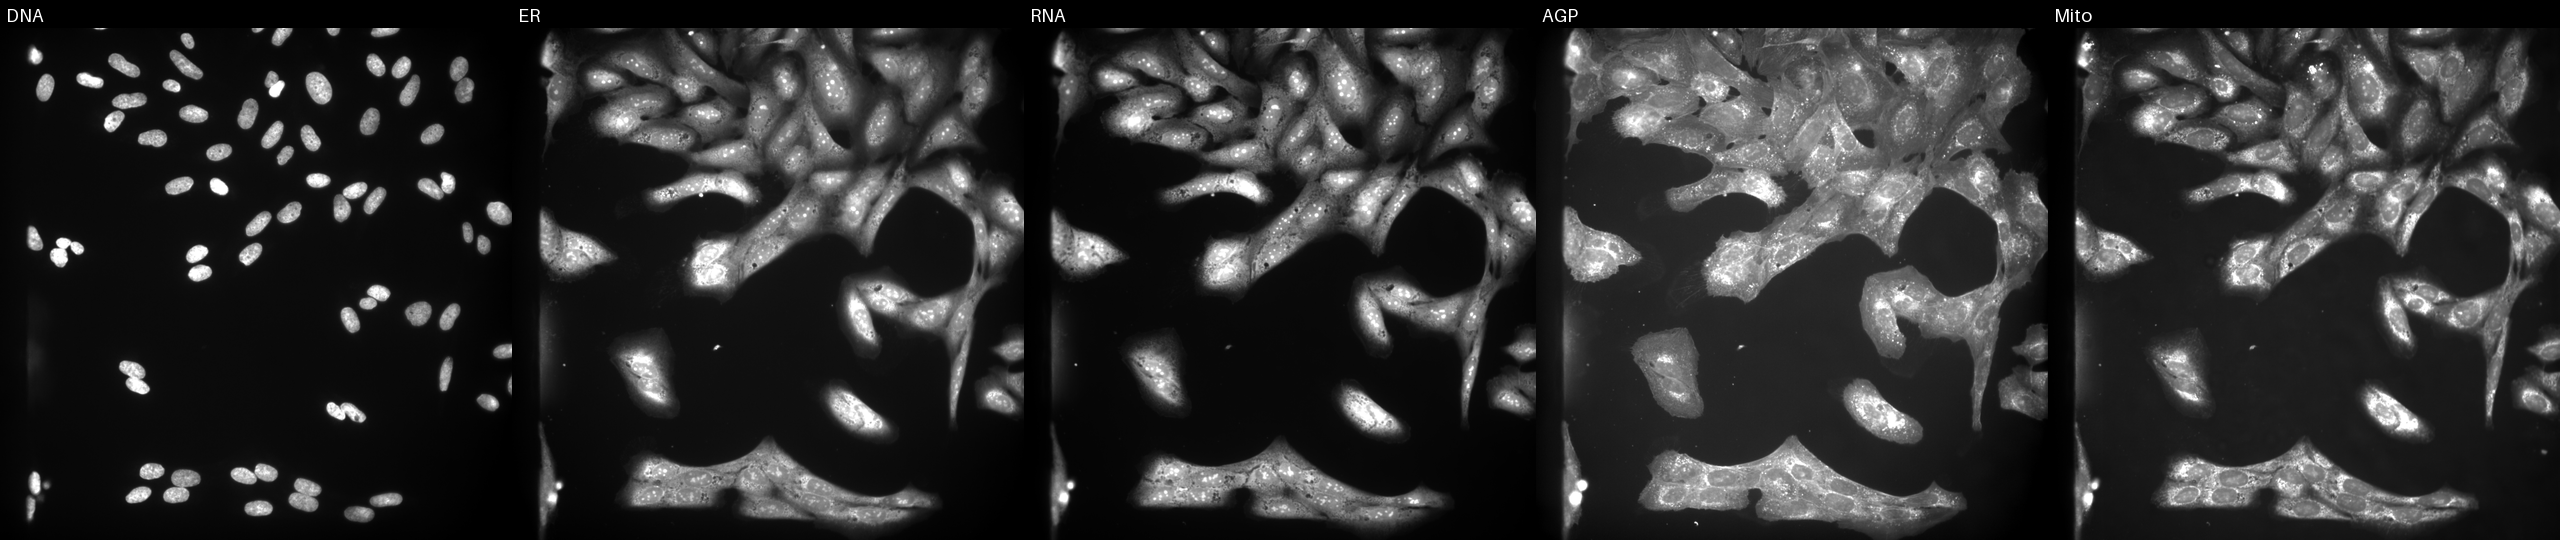
U2OS cells, Cell Painting assay, perturbed with a small-molecule compound (InChIKey VYNPQVGFXYNKOX-UHFFFAOYSA-N) (JUMP id JCP2022_097155). Channels (left→right): DNA (nuclei); ER (endoplasmic reticulum); RNA (nucleoli and cytoplasmic RNA); AGP (actin cytoskeleton, Golgi, and plasma membrane); Mito (mitochondria). Each panel is percentile-stretched 16-bit fluorescence.